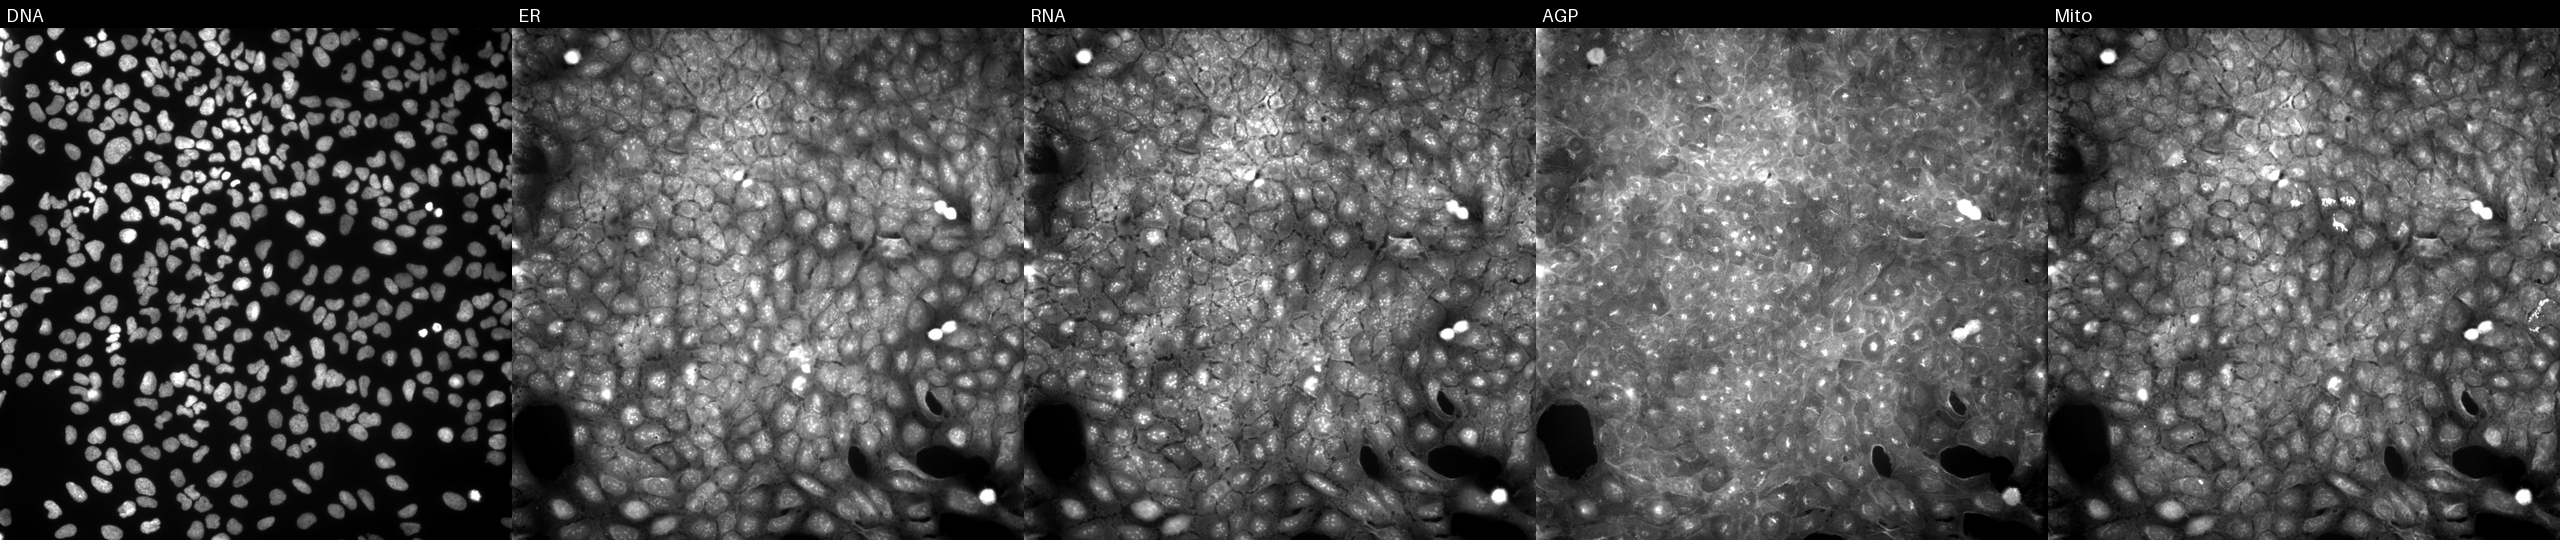
JUMP Cell Painting — COMPOUND plate. U2OS cells perturbed with a small-molecule compound (InChIKey SMNWRDYSTFYTES-UHFFFAOYSA-N) (JUMP id JCP2022_084212). From left to right: DNA (nuclei); ER (endoplasmic reticulum); RNA (nucleoli and cytoplasmic RNA); AGP (actin cytoskeleton, Golgi, and plasma membrane); Mito (mitochondria).